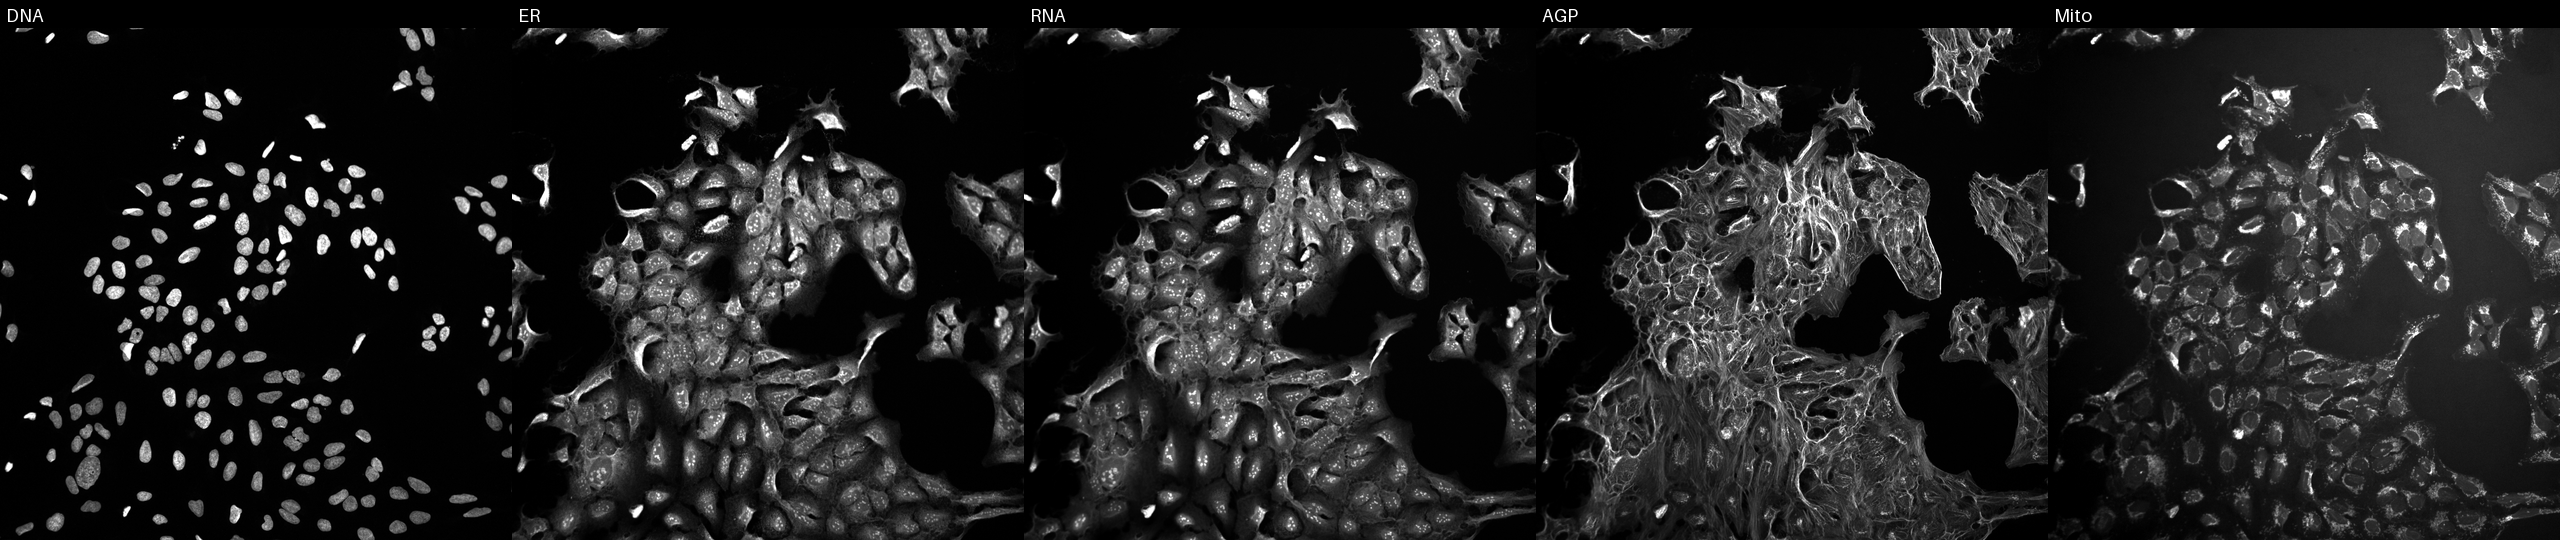
Channels (left→right): Hoechst 33342, concanavalin A, SYTO 14, phalloidin and WGA, MitoTracker. U2OS osteosarcoma cells exposed to a small-molecule compound (JUMP id JCP2022_023781). Cell Painting assay, JUMP-CP dataset. Source 10, plate Dest210726-160150, well J23.